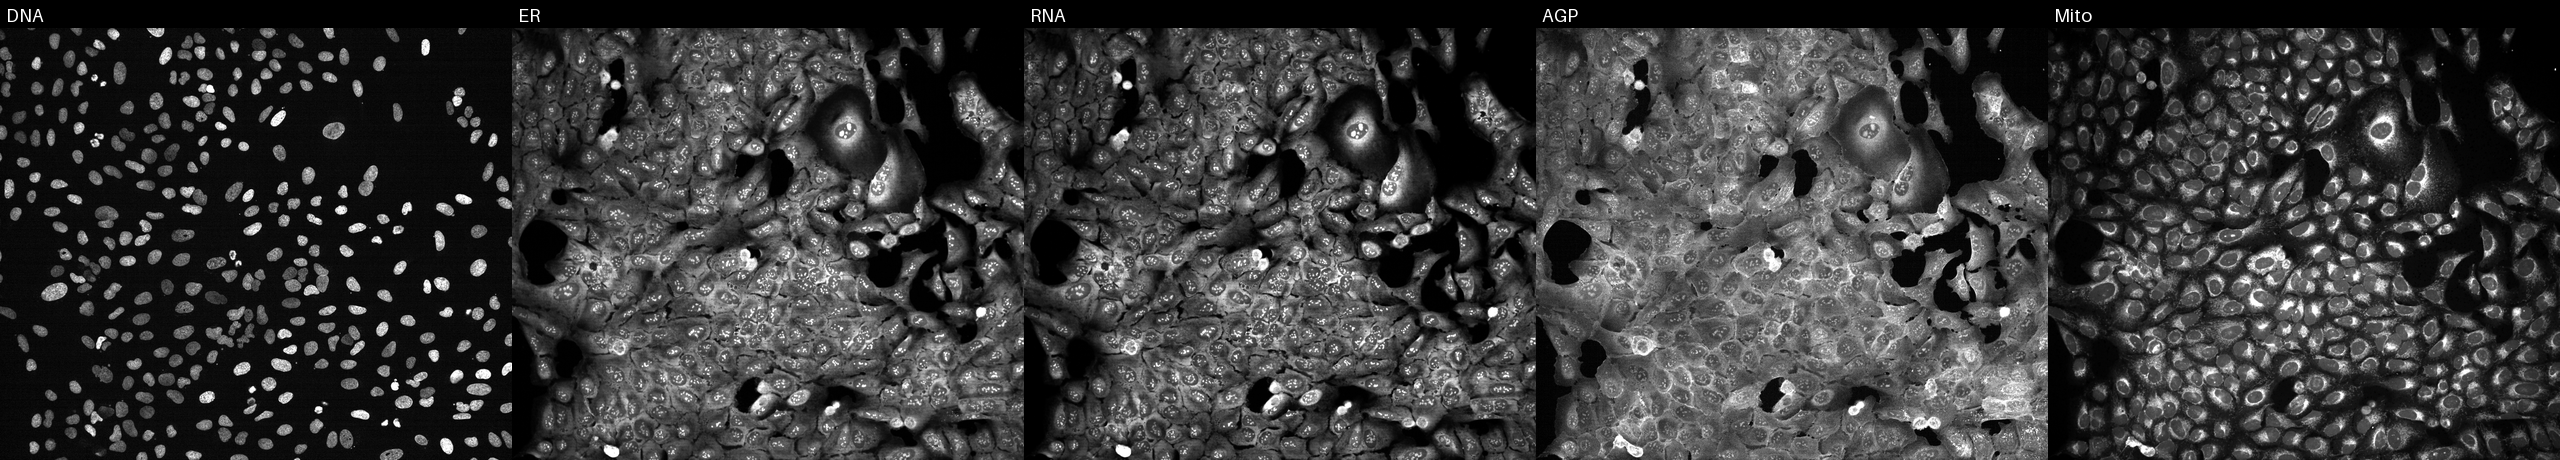
High-content fluorescence microscopy (Cell Painting). Cell line: U2OS. Perturbation: with EXOSC7 knocked out by CRISPR (JUMP id JCP2022_802212). Panels show, left to right, DNA, ER, RNA, AGP, and Mito.